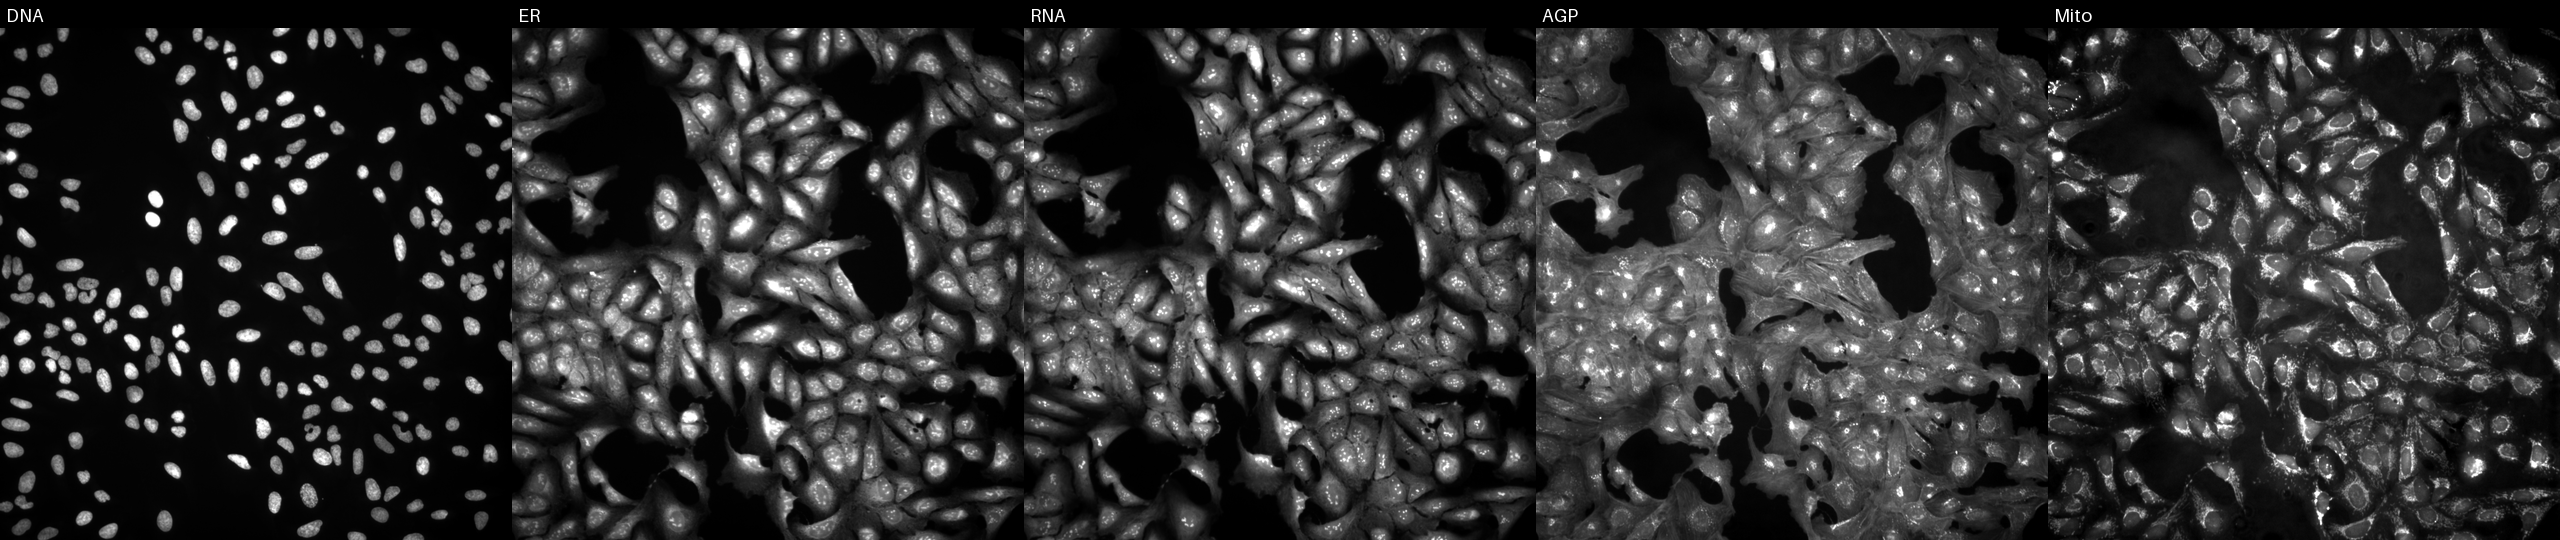
JUMP Cell Painting — ORF plate. U2OS cells untreated (empty-well control) (JUMP id JCP2022_999999). Channels (left→right): DNA (nuclei); ER (endoplasmic reticulum); RNA (nucleoli and cytoplasmic RNA); AGP (actin cytoskeleton, Golgi, and plasma membrane); Mito (mitochondria). Source 4, plate BR00123946, well B07.